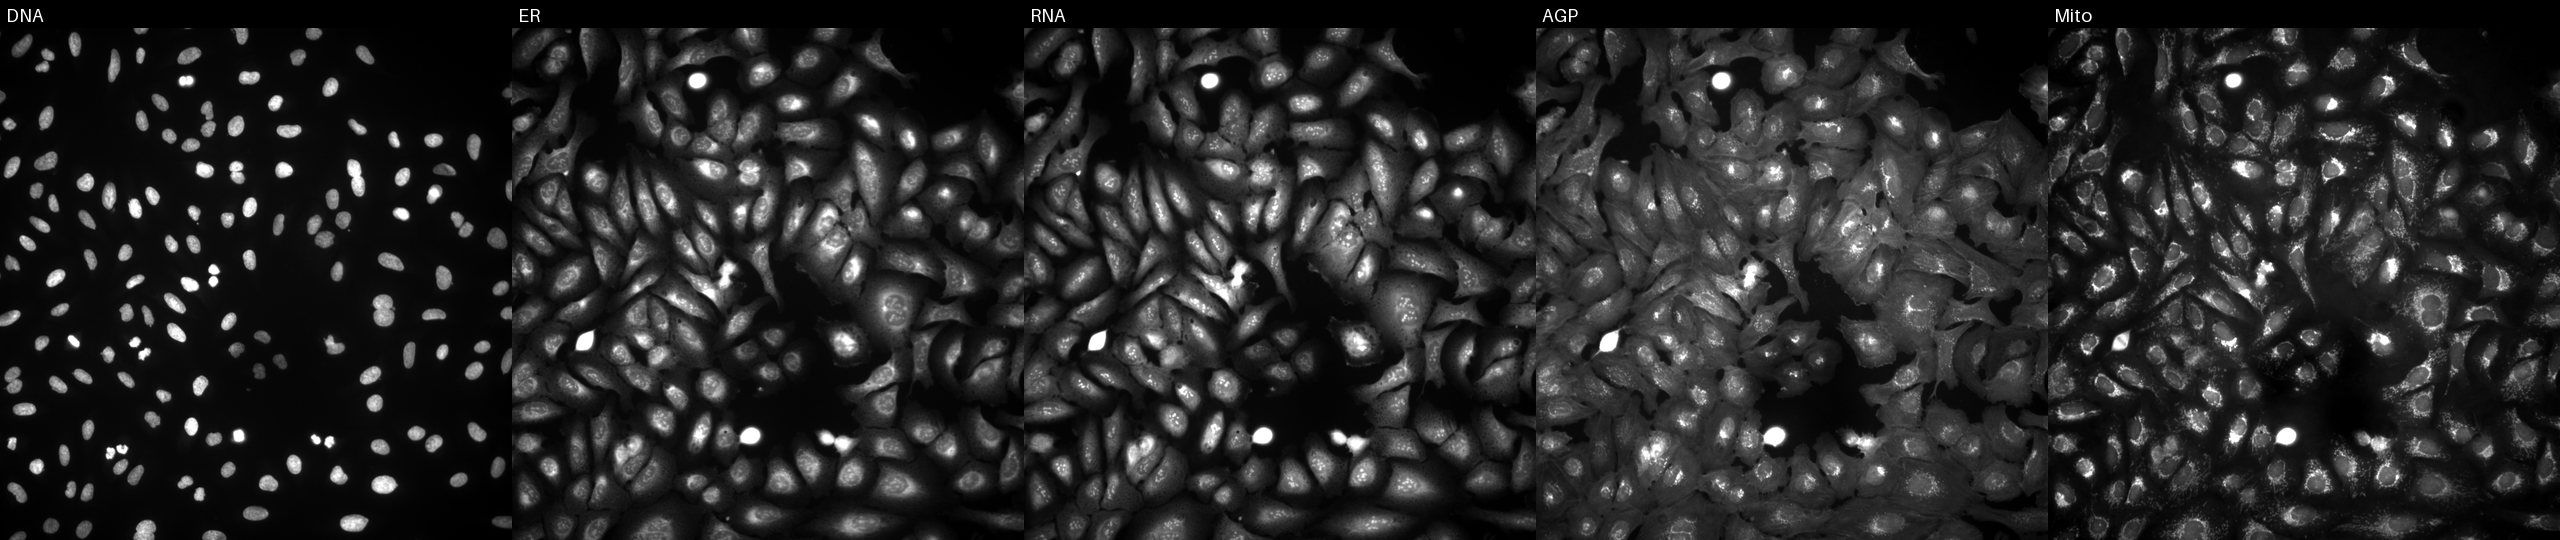
The five panels, left to right, show DNA, ER, RNA, AGP, and Mito. U2OS osteosarcoma cells with AKAP7 overexpressed (ORF) (JUMP id JCP2022_902029). Cell Painting assay, JUMP-CP dataset. Source 4, plate BR00124790, well A21.